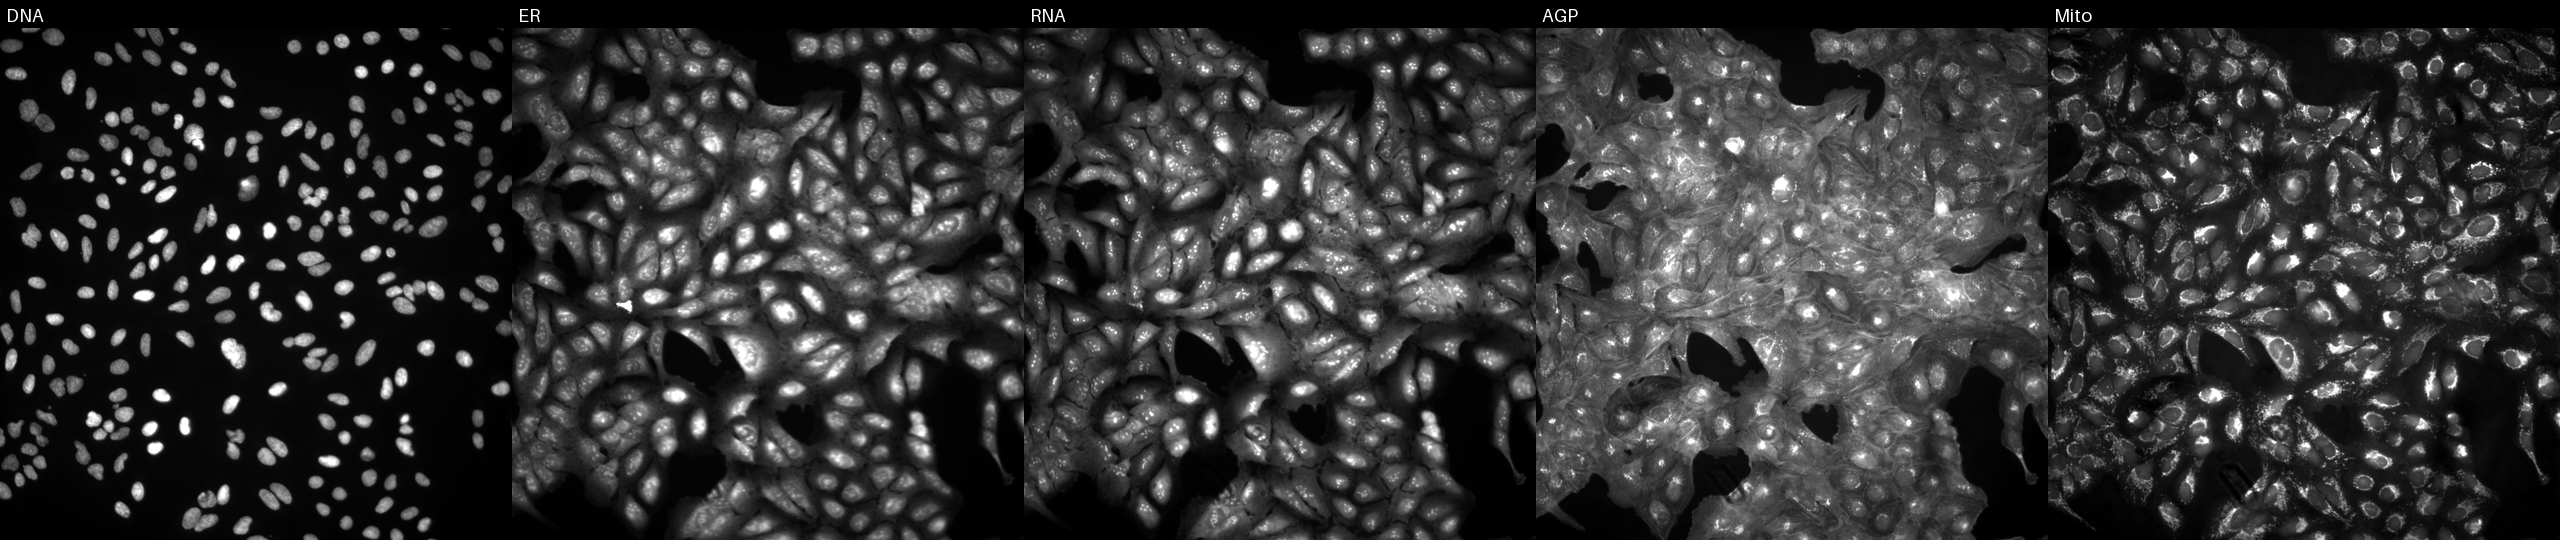
This image strip shows the five Cell Painting channels for a single field of U2OS cells in an empty control well (no perturbation). Panels show, left to right, Hoechst 33342, concanavalin A, SYTO 14, phalloidin and WGA, MitoTracker.